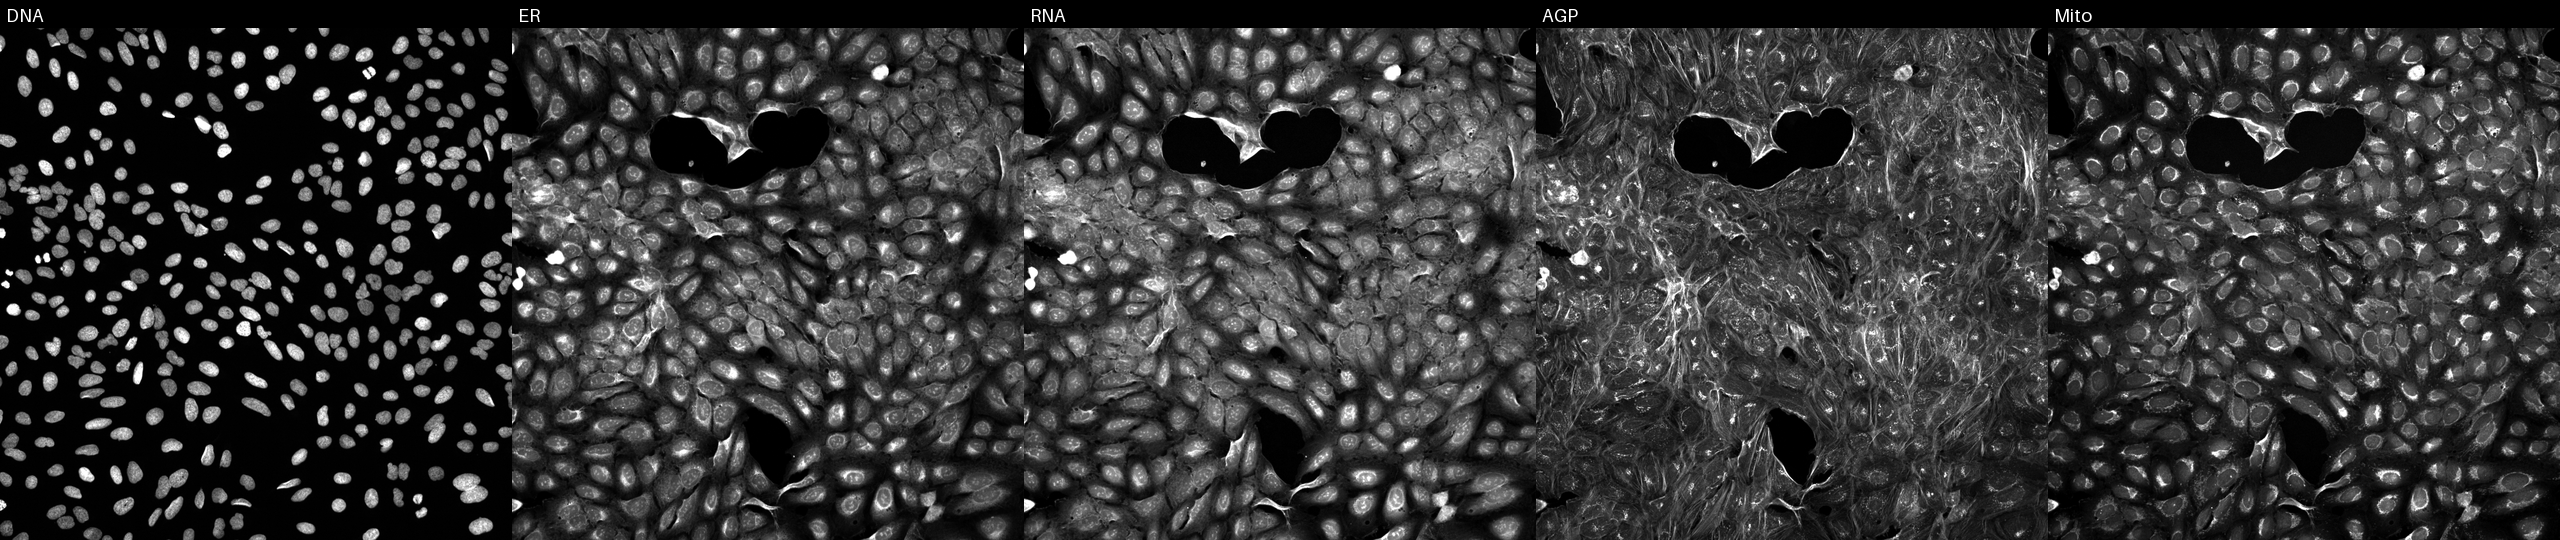
JUMP Cell Painting — TARGET2 plate. U2OS cells exposed to a small-molecule compound. Panels show, left to right, DNA, ER, RNA, AGP, and Mito.